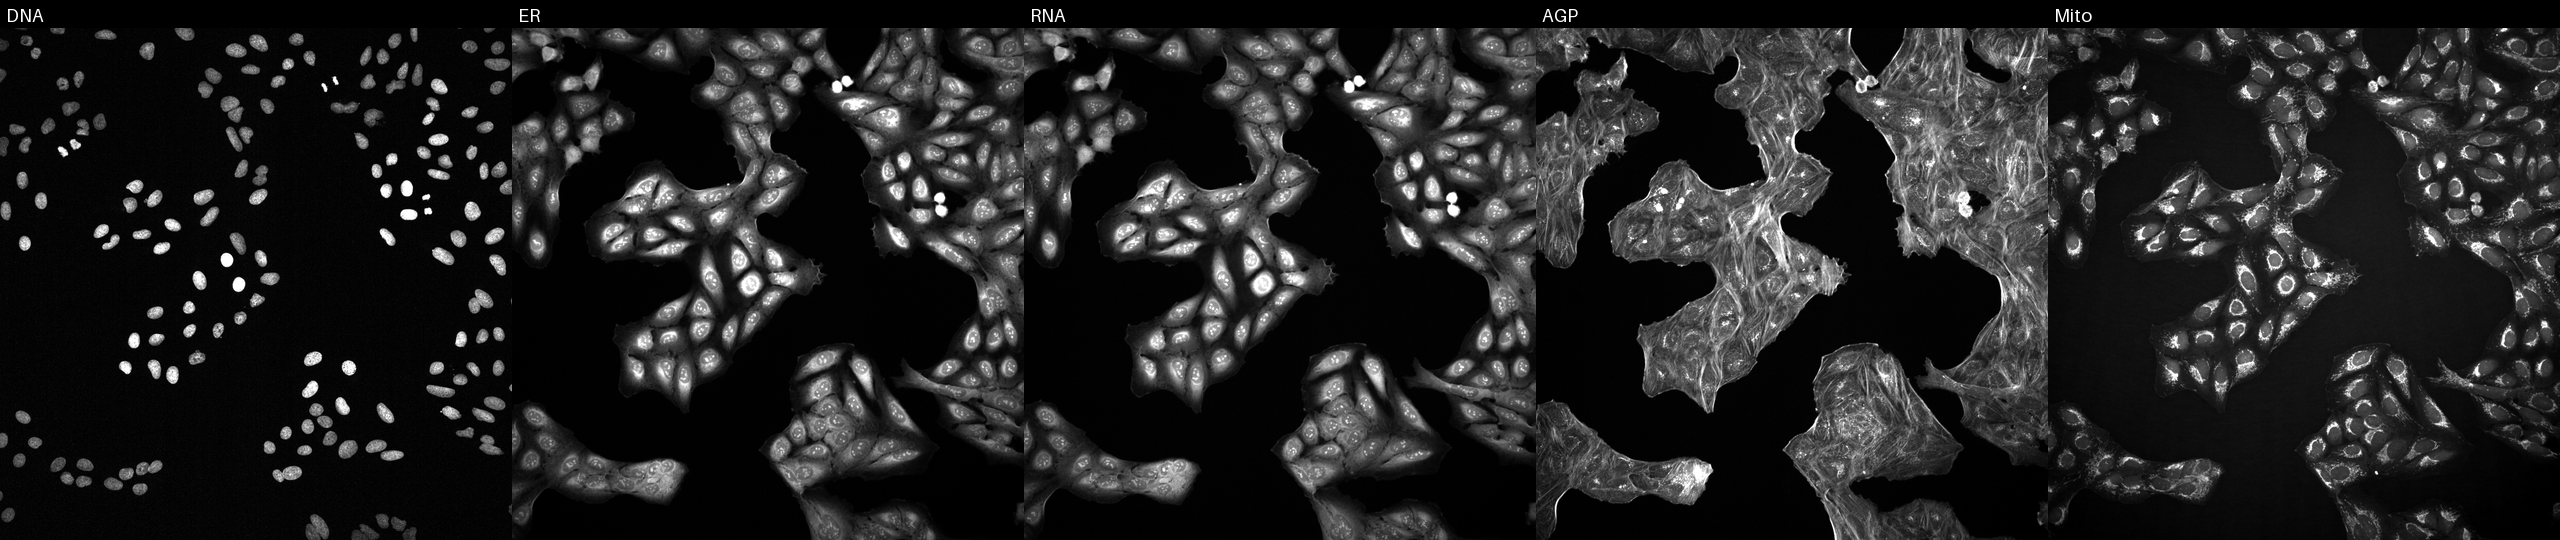
Five-channel Cell Painting image of U2OS cells with an unidentified perturbation (not annotated in JUMP metadata). The five panels, left to right, show DNA (nuclei); ER (endoplasmic reticulum); RNA (nucleoli and cytoplasmic RNA); AGP (actin cytoskeleton, Golgi, and plasma membrane); Mito (mitochondria). Source 2, plate 1053601756, well H13.